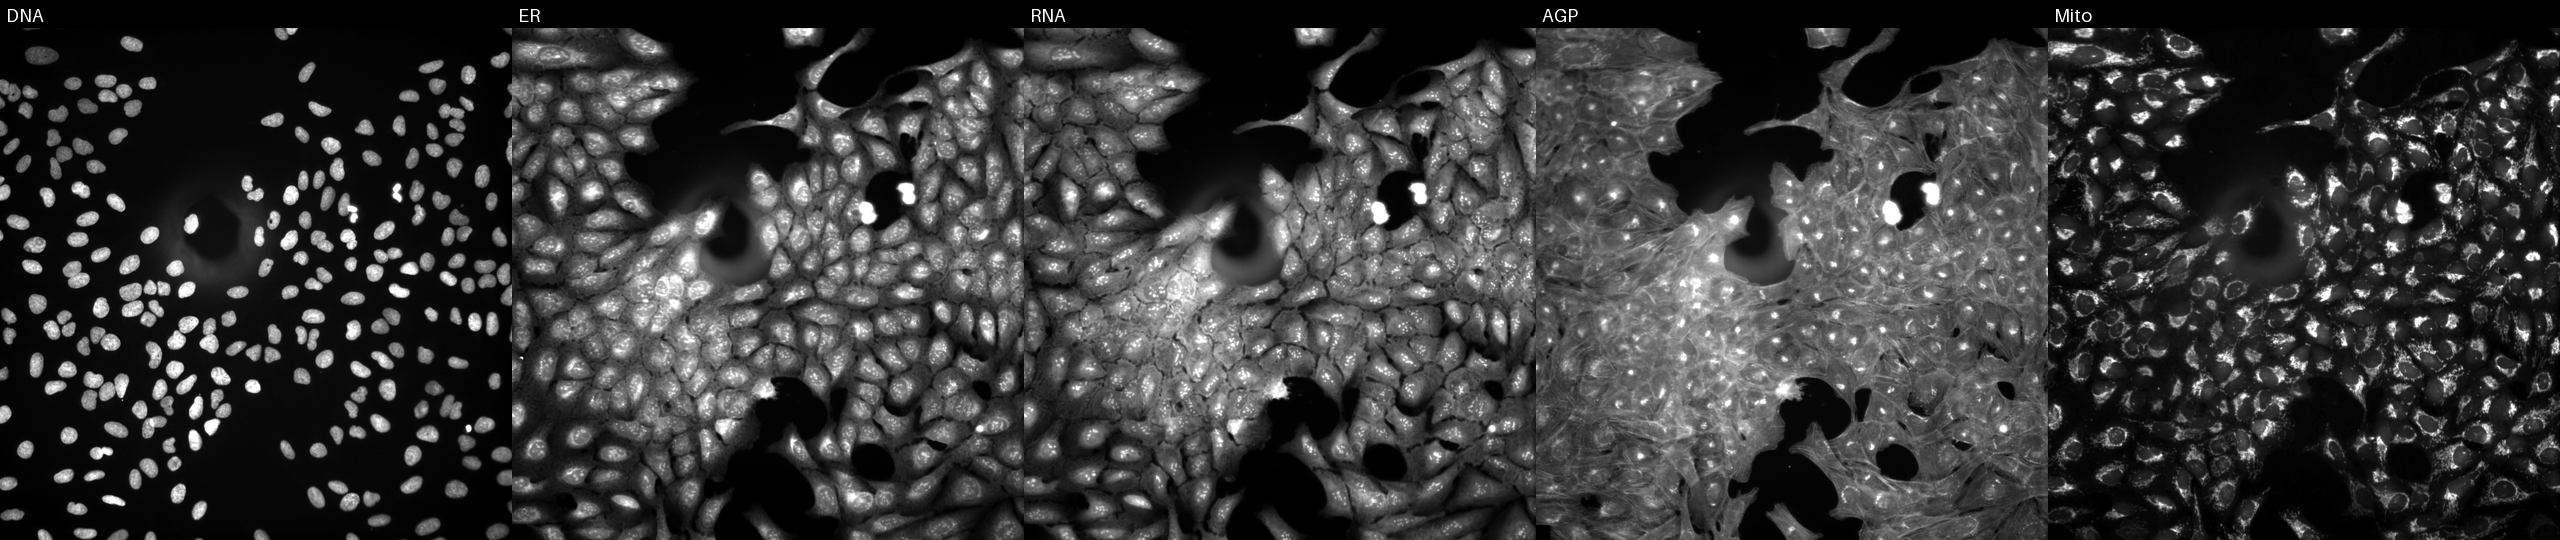
High-content fluorescence microscopy (Cell Painting). Cell line: U2OS. Perturbation: treated with a small-molecule compound (JUMP id JCP2022_048928). The five panels, left to right, show Hoechst 33342, concanavalin A, SYTO 14, phalloidin and WGA, MitoTracker.